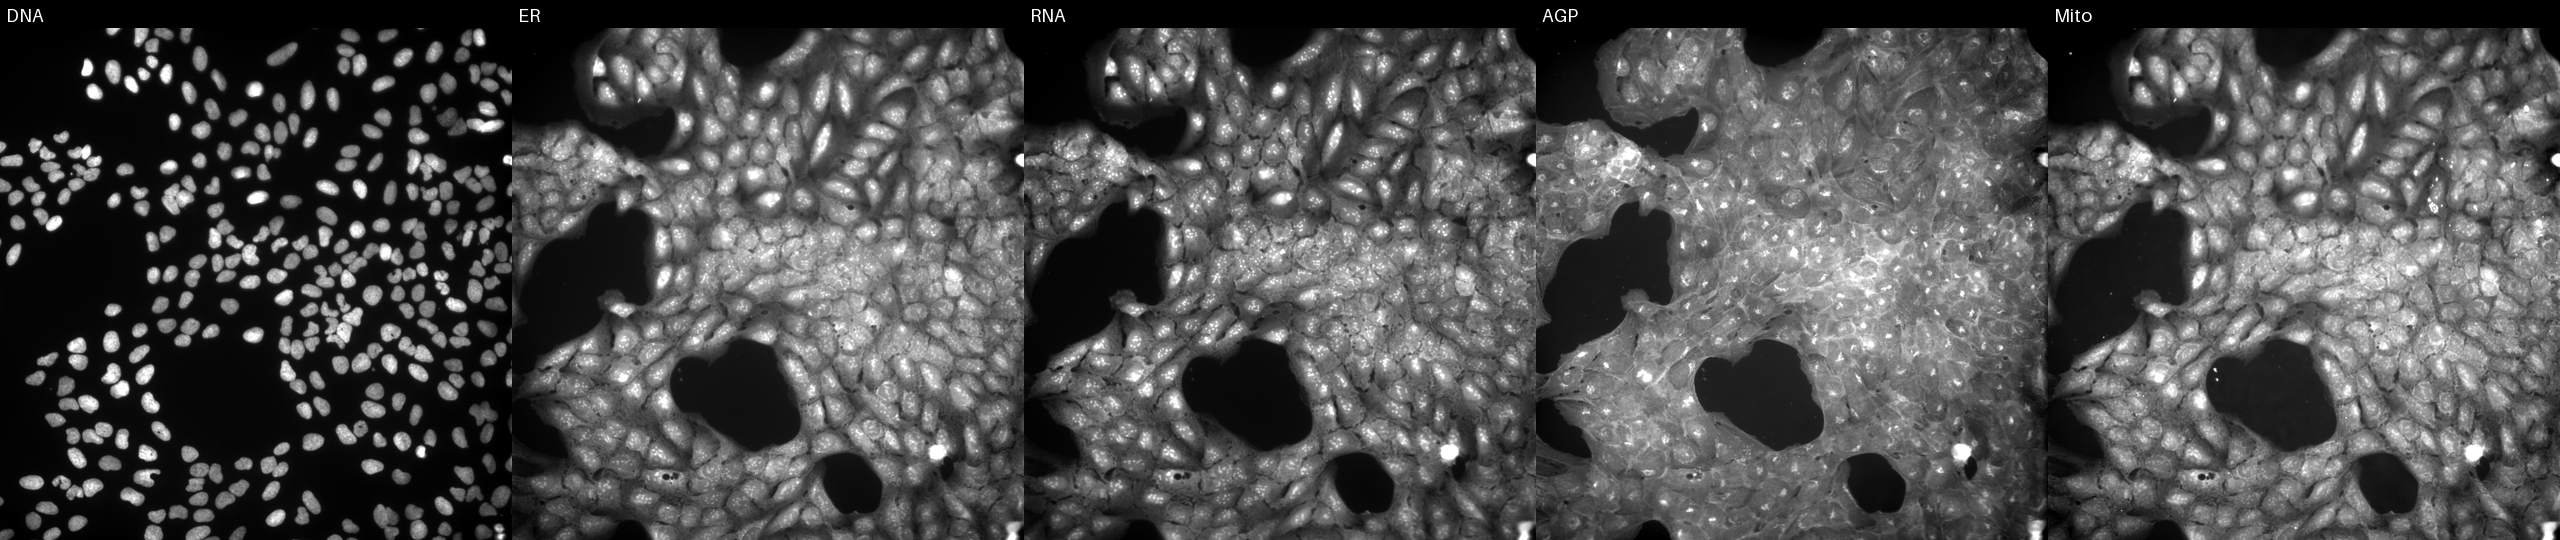
High-content fluorescence microscopy (Cell Painting). Cell line: U2OS. Perturbation: treated with dexamethasone (positive-control compound). Channels (left→right): DNA, ER, RNA, AGP, and Mito.